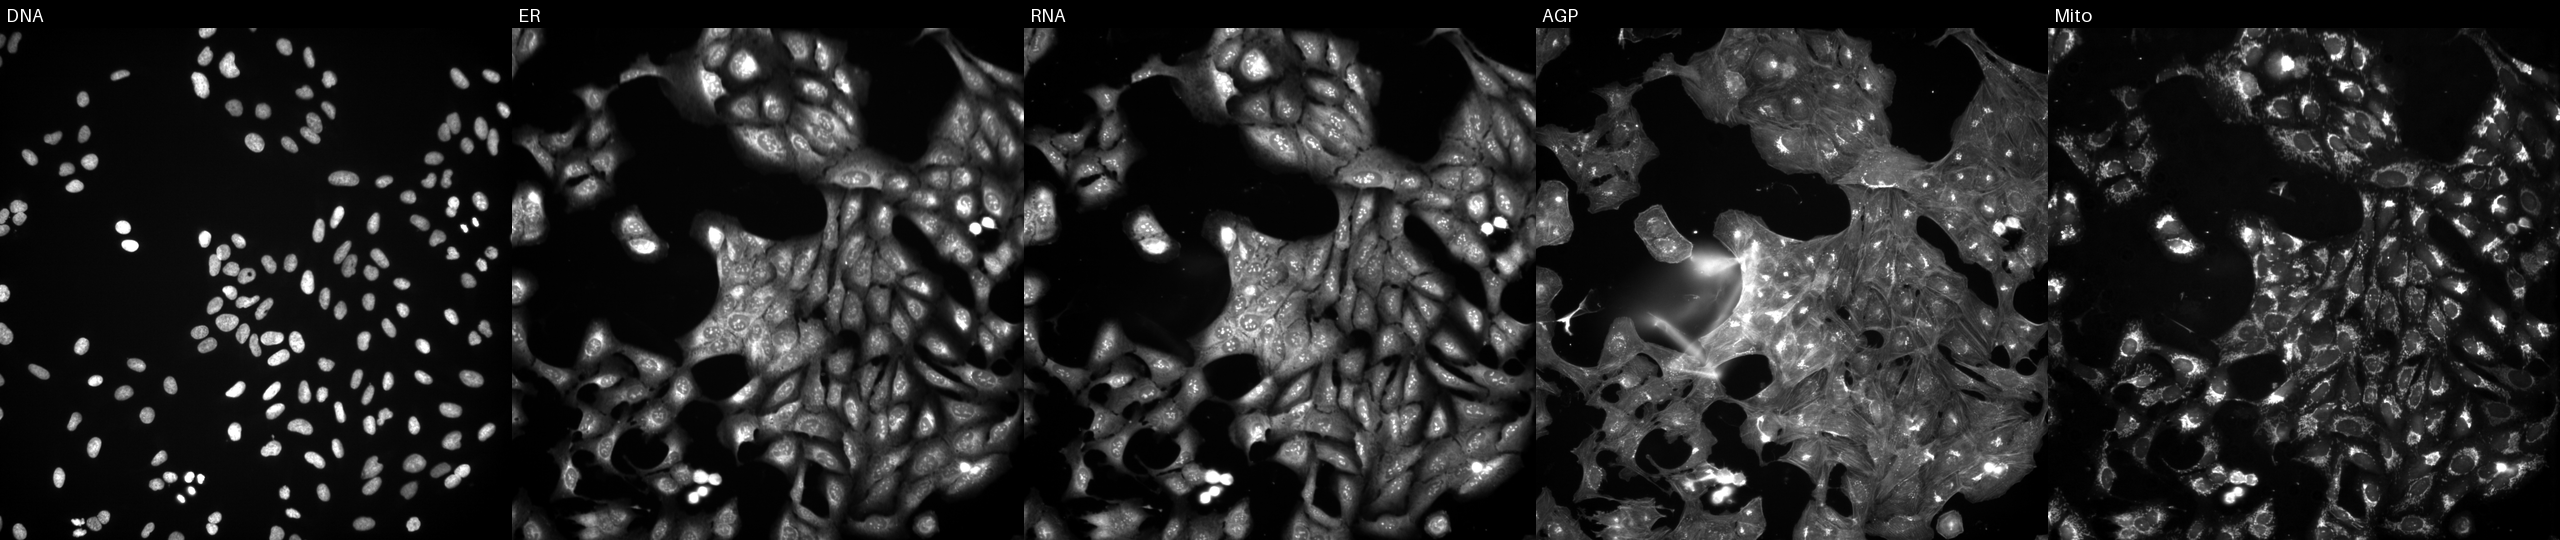
U2OS cells, Cell Painting assay, untreated (empty-well control). Channels (left→right): Hoechst 33342, concanavalin A, SYTO 14, phalloidin and WGA, MitoTracker. Each panel is percentile-stretched 16-bit fluorescence. Source 3, plate BR5867b3, well N09.